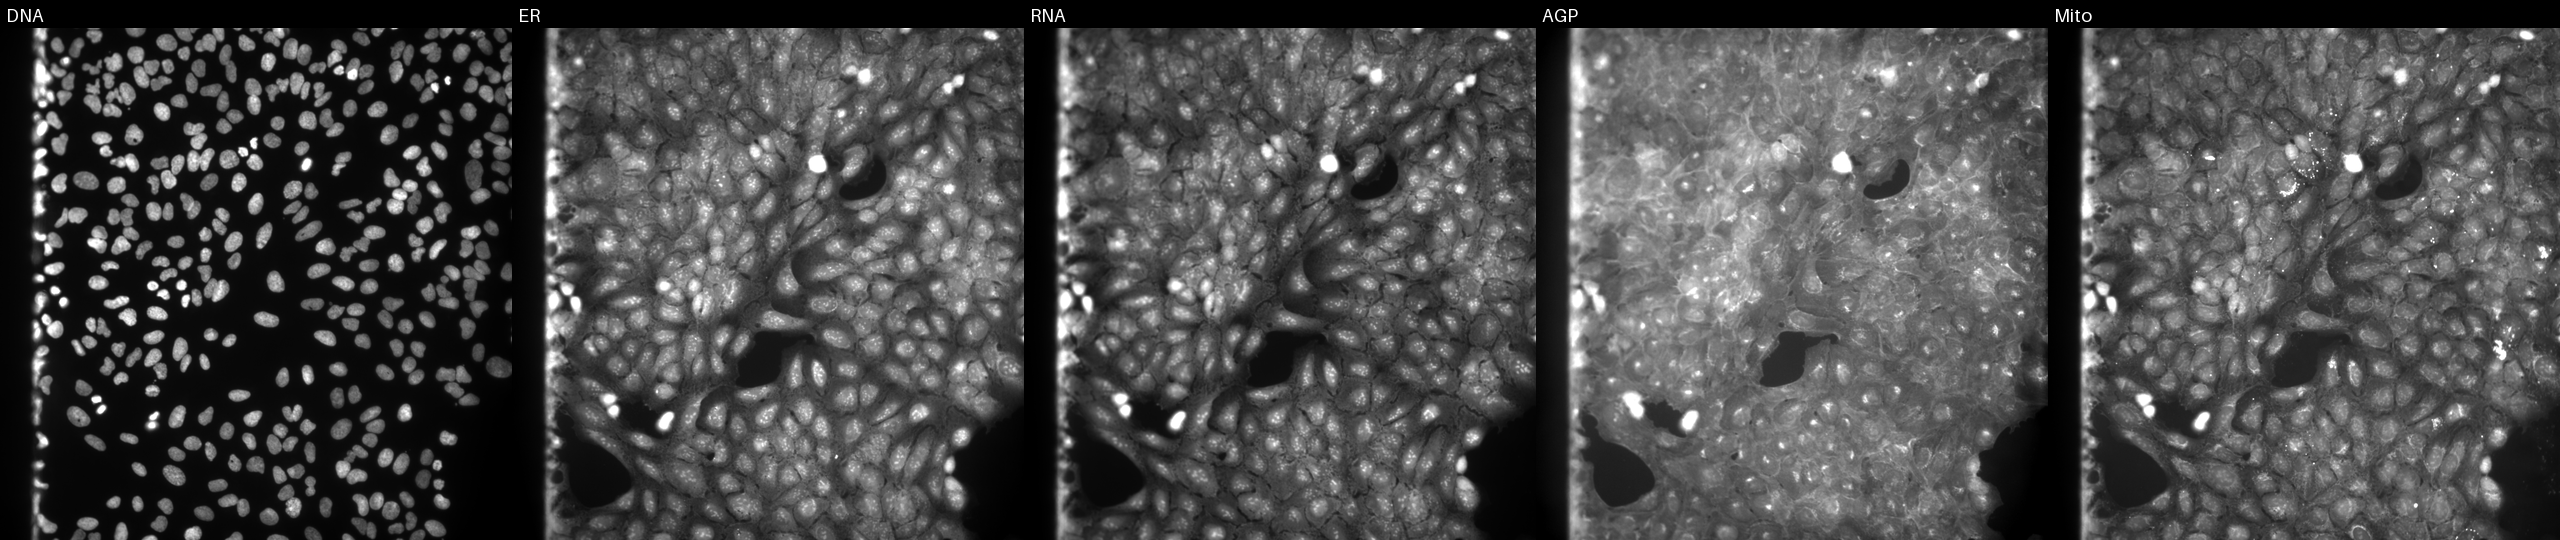
From left to right: DNA, ER, RNA, AGP, and Mito. U2OS osteosarcoma cells exposed to a small-molecule compound (InChIKey PFRFPUIFDBUYHH-UHFFFAOYSA-N) (JUMP id JCP2022_068306). Cell Painting assay, JUMP-CP dataset. Source 9, plate GR00003382, well E06.